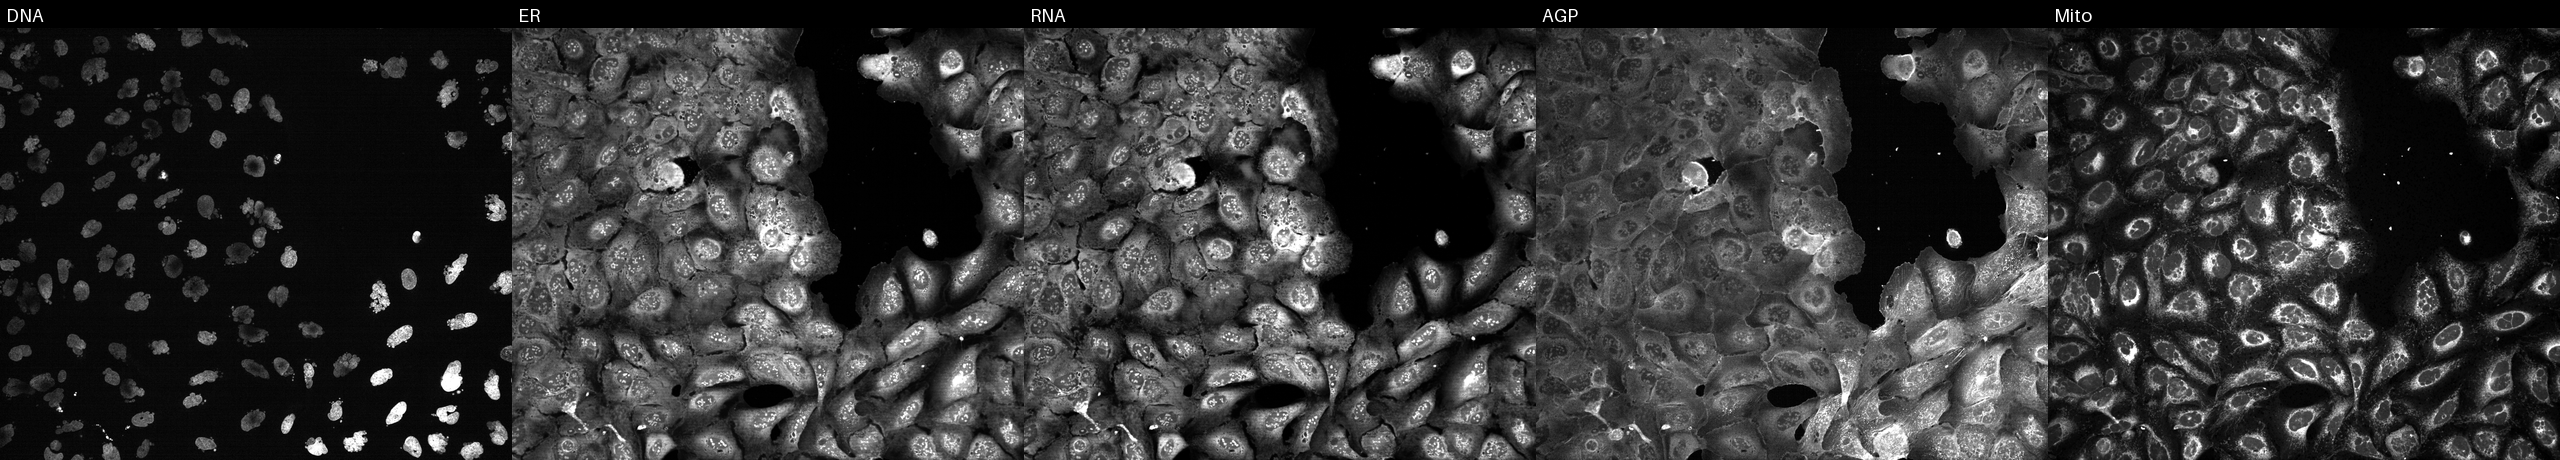
The five panels, left to right, show DNA, ER, RNA, AGP, and Mito. U2OS osteosarcoma cells exposed to the positive-control compound AMG900 (JUMP id JCP2022_037716). Cell Painting assay, JUMP-CP dataset. Source 13, plate CP-CC9-R3-01, well B01.